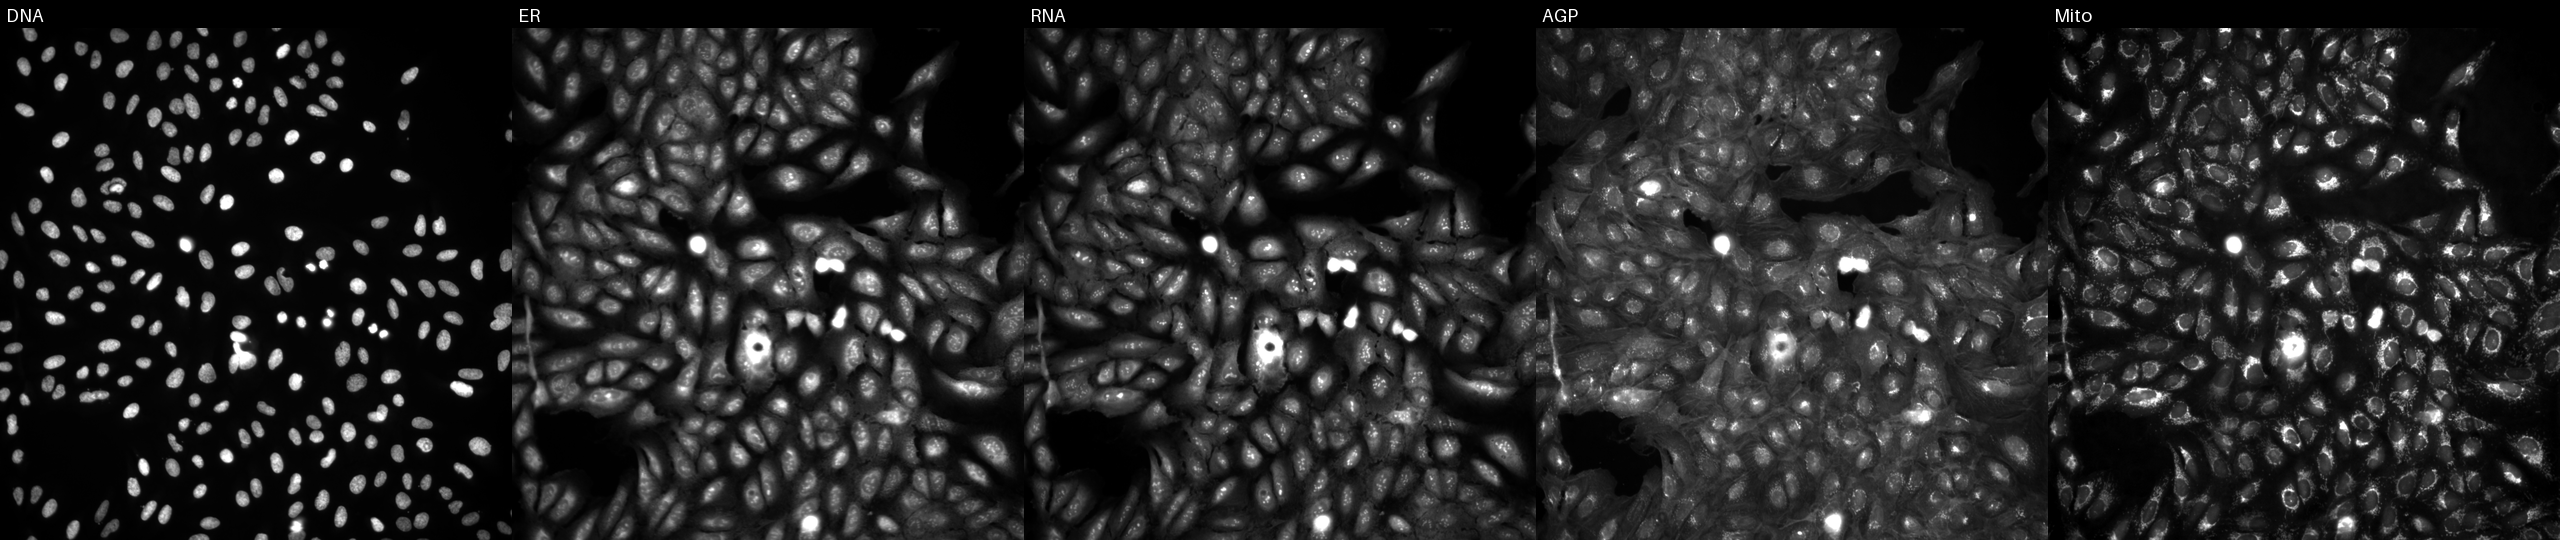
The five panels, left to right, show Hoechst 33342, concanavalin A, SYTO 14, phalloidin and WGA, MitoTracker. U2OS osteosarcoma cells in an empty control well (no perturbation). Cell Painting assay, JUMP-CP dataset. Source 4, plate BR00124793, well O04.